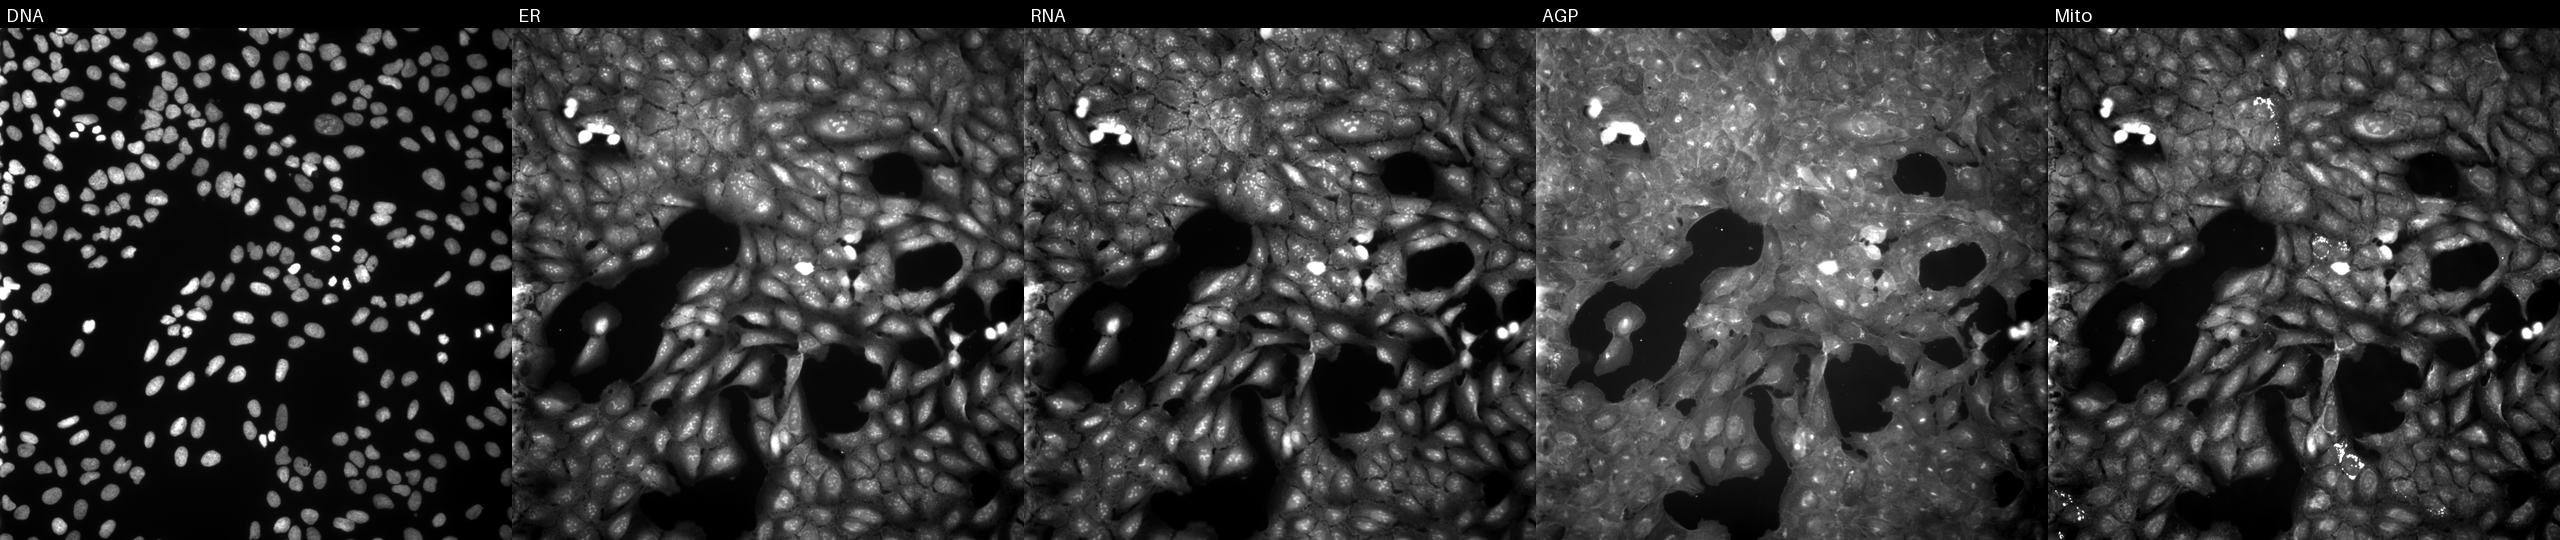
From left to right: DNA, ER, RNA, AGP, and Mito. U2OS osteosarcoma cells treated with TC-S-7004 (positive-control compound). Cell Painting assay, JUMP-CP dataset.